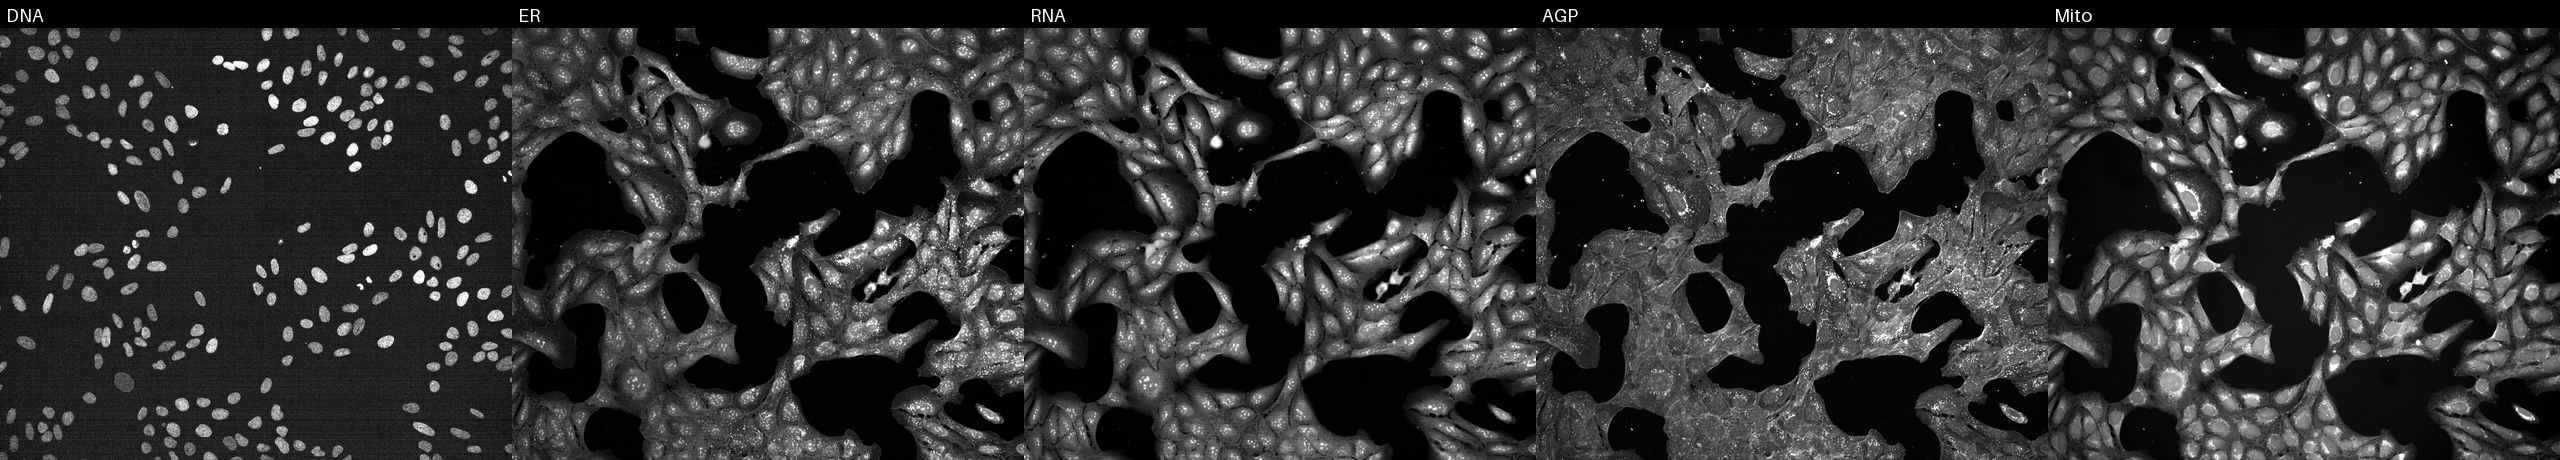
Channels (left→right): DNA, ER, RNA, AGP, and Mito. U2OS osteosarcoma cells perturbed with a small-molecule compound (InChIKey DJKJVWJQAVGLHJ-UHFFFAOYSA-N) [SMILES: N=c1nc(N2CCNCC2)c2c([nH]1)C1=C(CC2)OC2CCCCC12] (JUMP id JCP2022_016288). Cell Painting assay, JUMP-CP dataset.